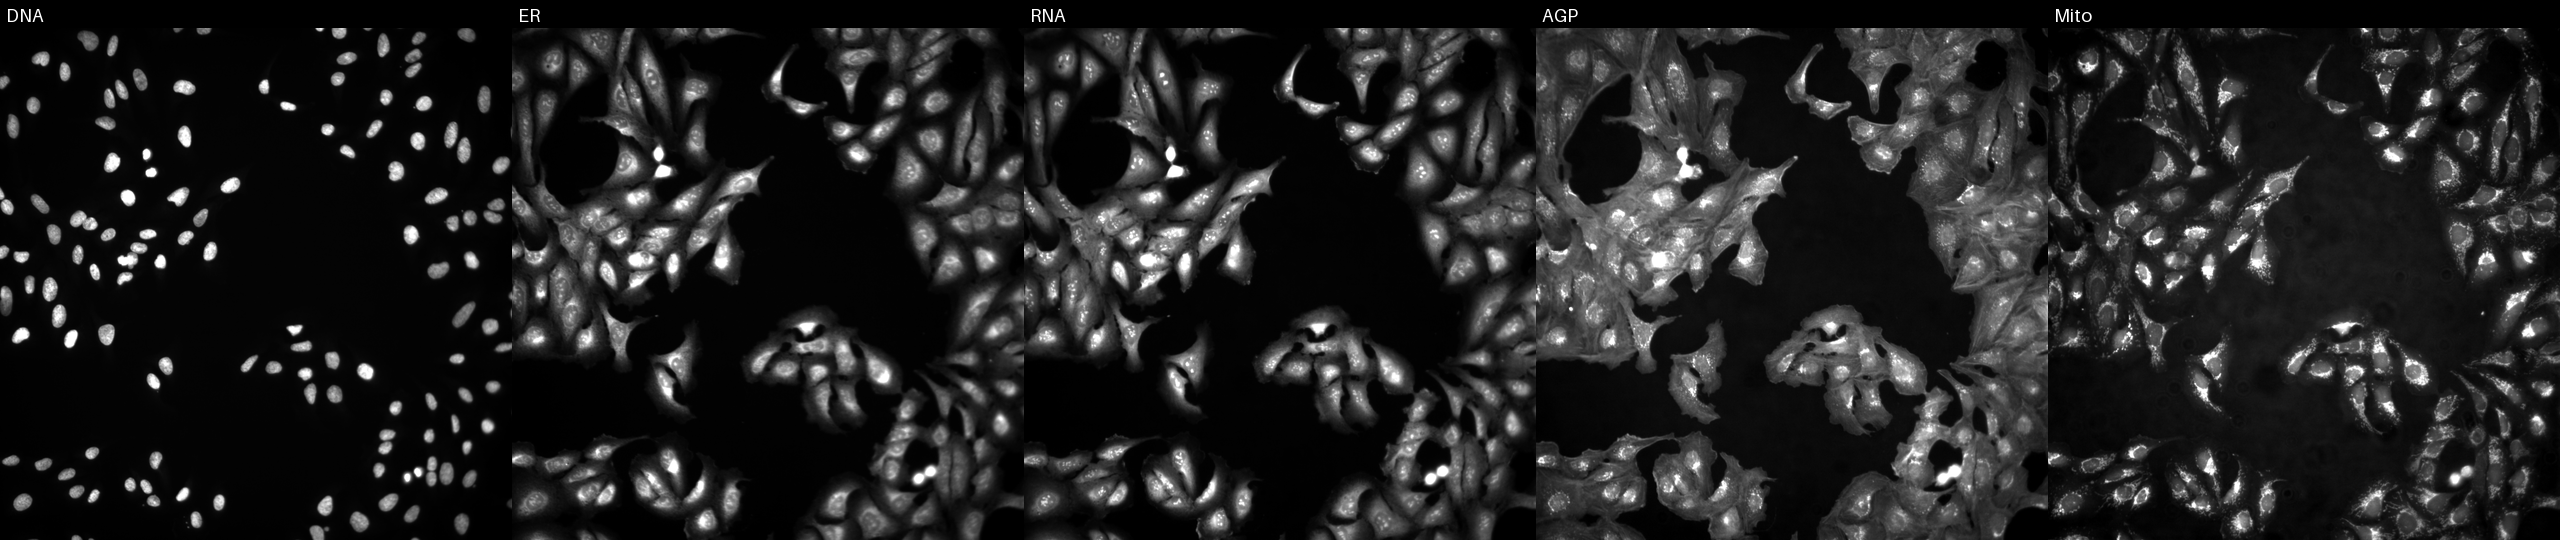
Five-channel Cell Painting image of U2OS cells untreated (empty-well control) (JUMP id JCP2022_999999). Channels (left→right): DNA, ER, RNA, AGP, and Mito. Source 4, plate BR00124793, well O20.